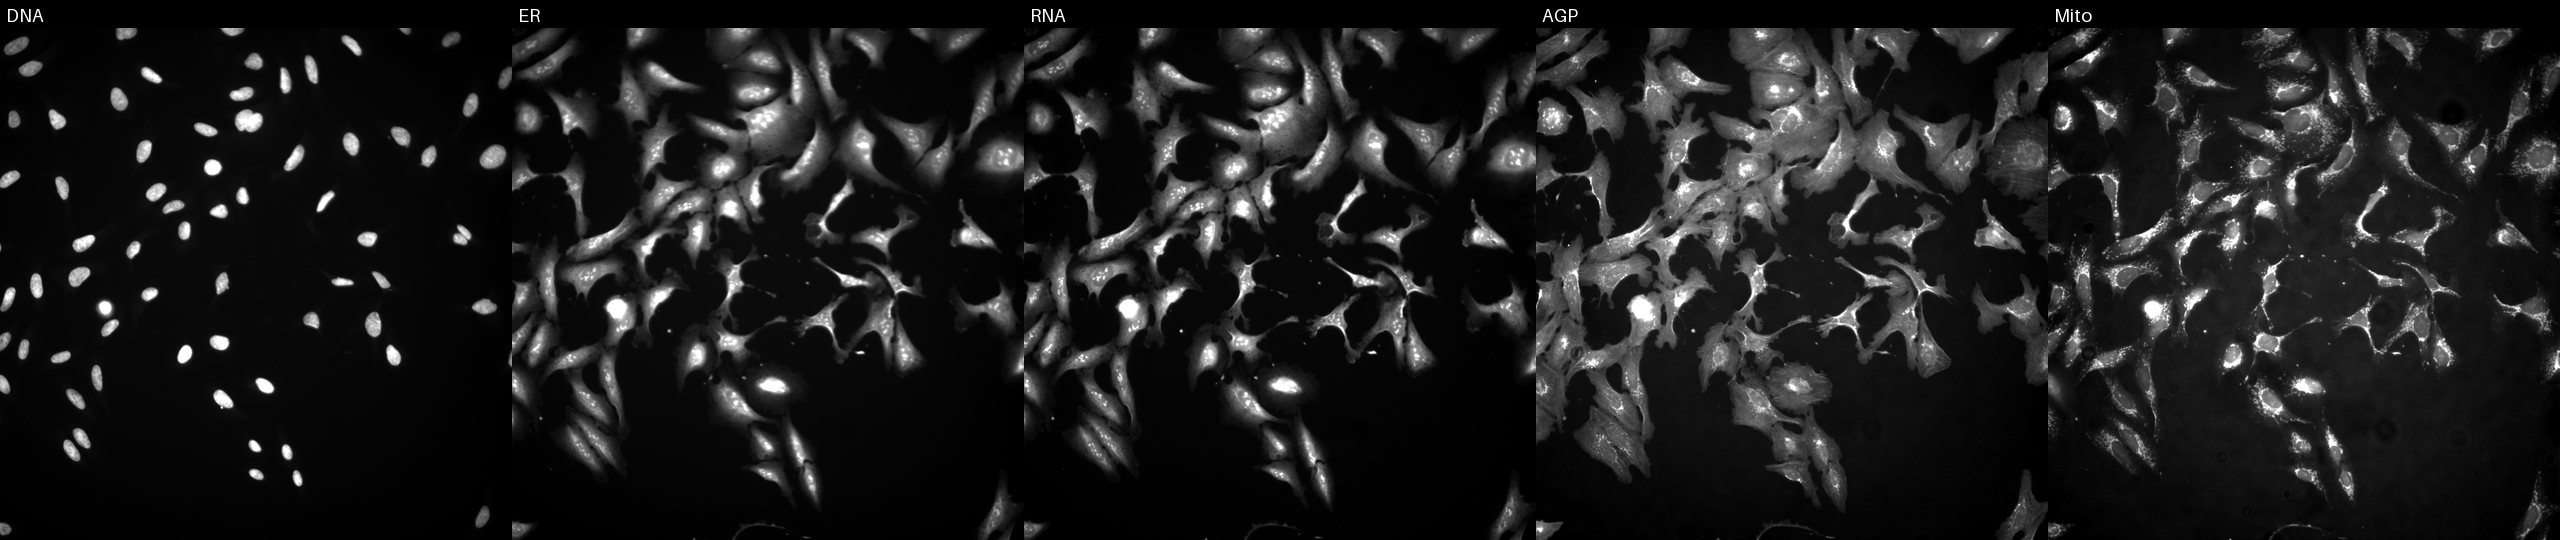
U2OS cells, Cell Painting assay, overexpressing DTX3 via ORF transduction (JUMP id JCP2022_909125). From left to right: DNA, ER, RNA, AGP, and Mito. Each panel is percentile-stretched 16-bit fluorescence. Source 4, plate BR00117035, well F13.